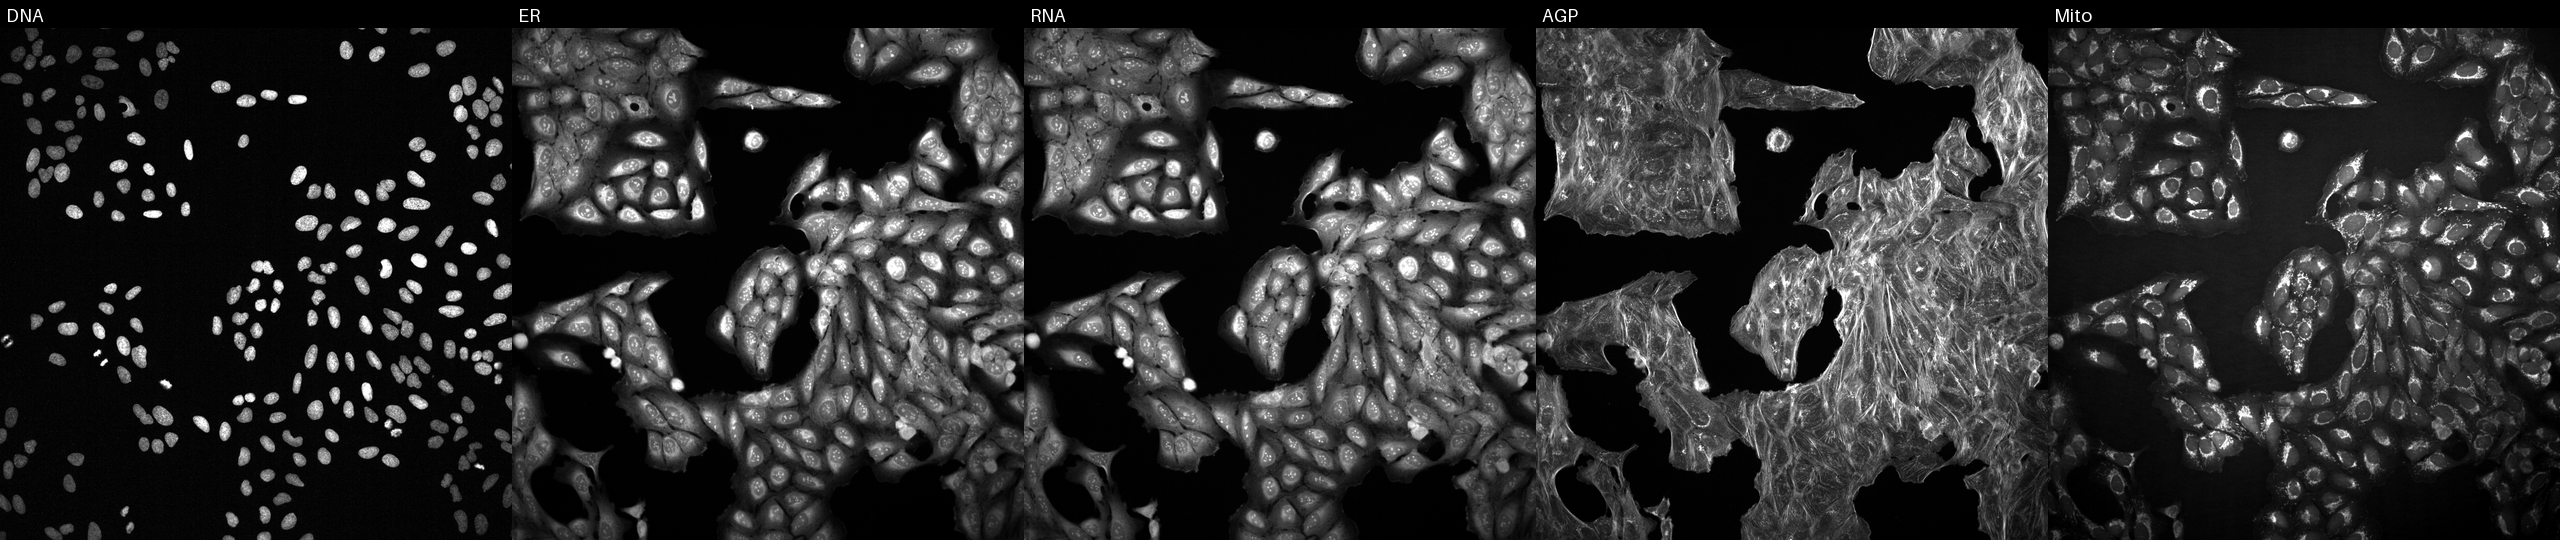
This image strip shows the five Cell Painting channels for a single field of U2OS cells treated with a small-molecule compound (InChIKey LREGFIVXOBKSJK-UHFFFAOYSA-N) [SMILES: COc1ccccc1-c1n[nH]c(=NC(=O)c2nc3ccccc3s2)o1]. Channels (left→right): DNA, ER, RNA, AGP, and Mito.